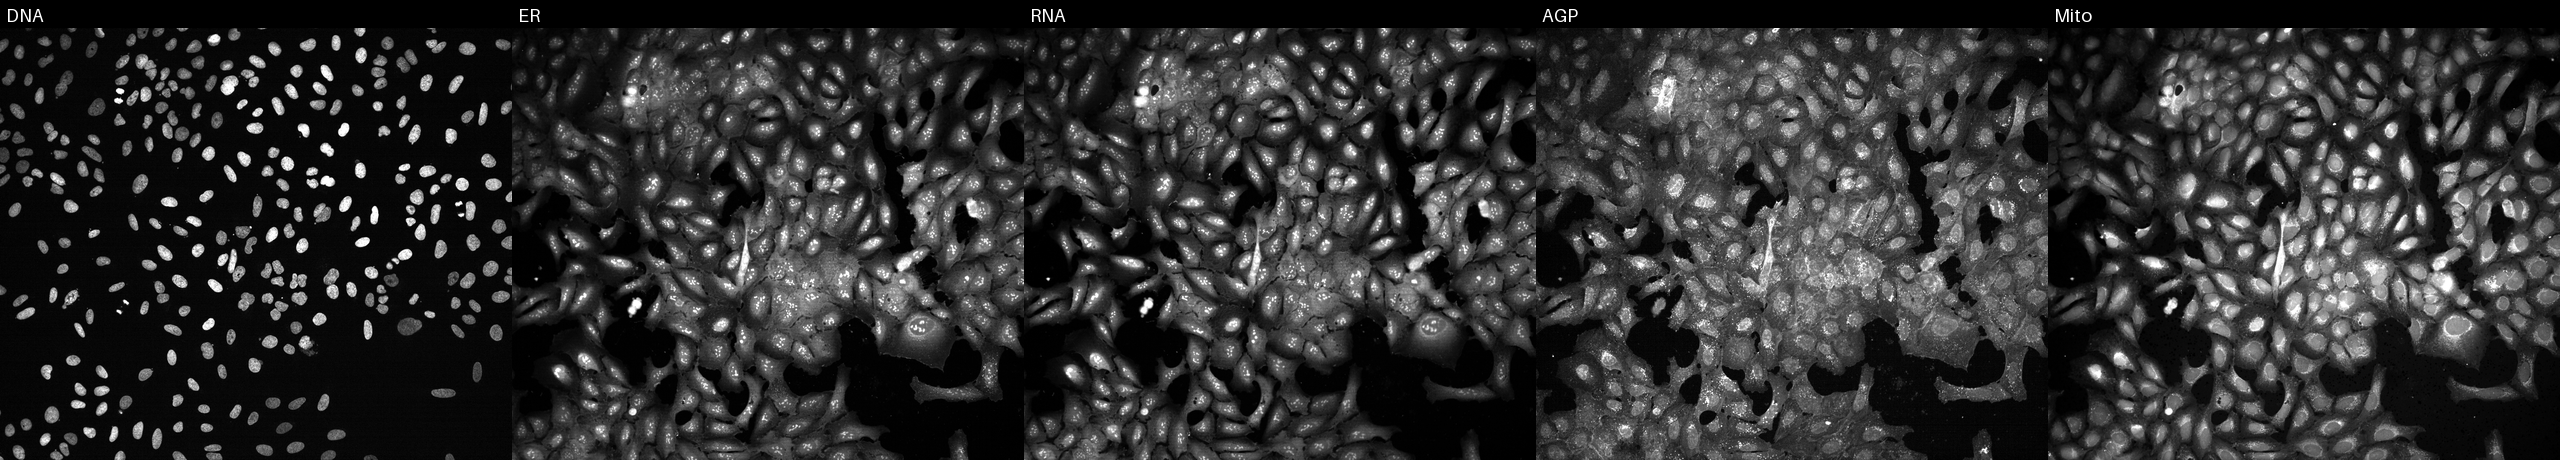
JUMP Cell Painting — CRISPR plate. U2OS cells CRISPR-edited to disrupt KIF22. The five panels, left to right, show Hoechst 33342, concanavalin A, SYTO 14, phalloidin and WGA, MitoTracker. Source 13, plate CP-CC9-R1-02, well N16.